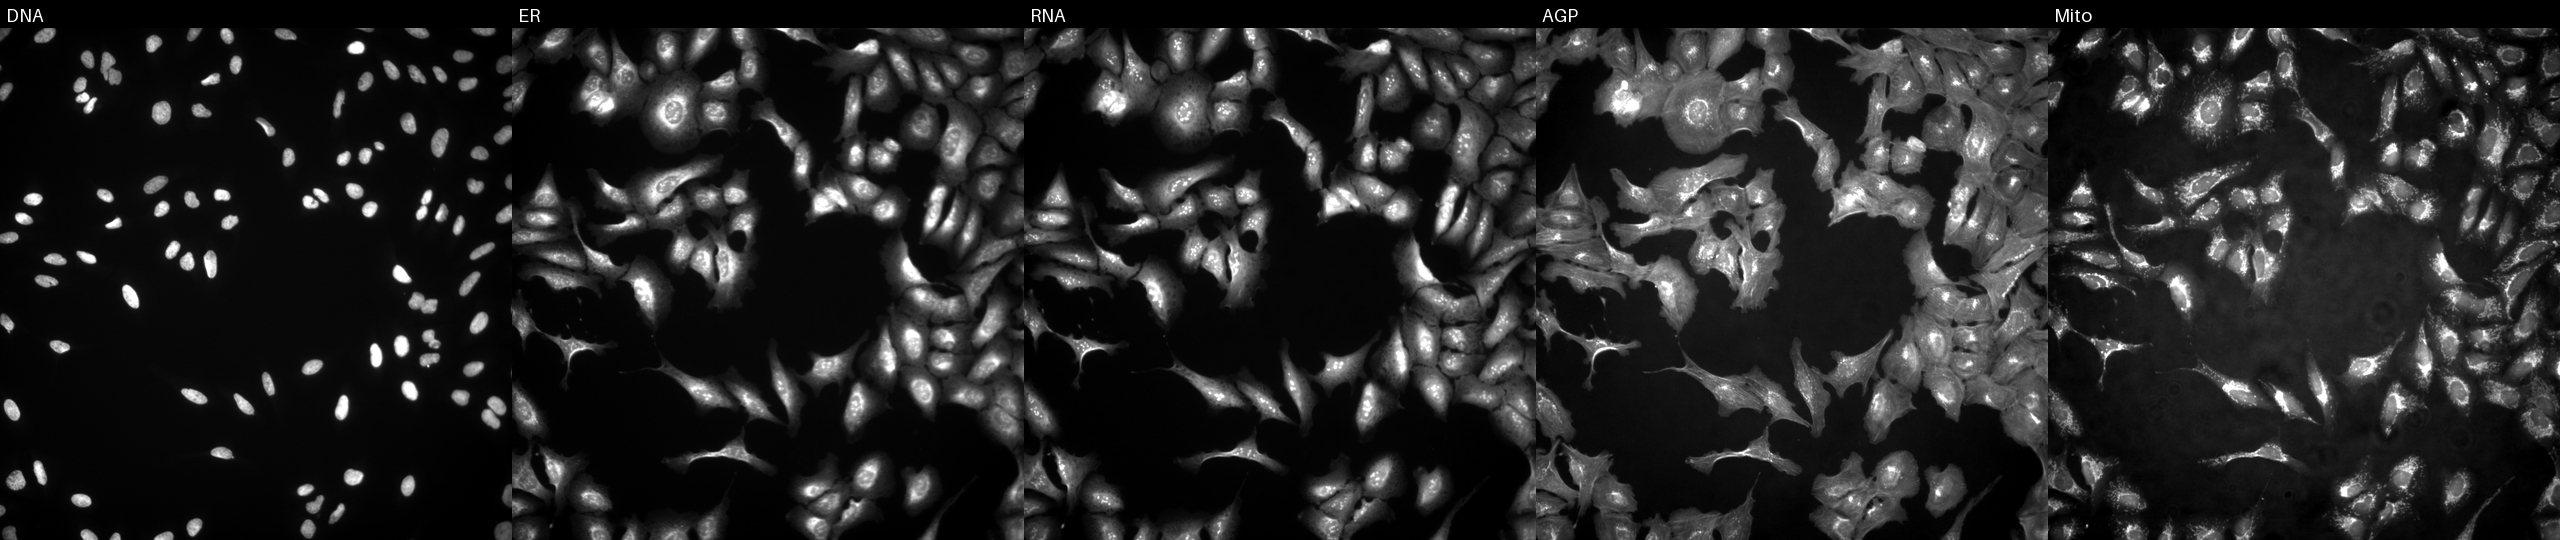
Five-channel Cell Painting image of U2OS cells expressing eGFP (ORF positive control) (JUMP id JCP2022_915132). Channels (left→right): DNA, ER, RNA, AGP, and Mito. Source 4, plate BR00123509, well P20.